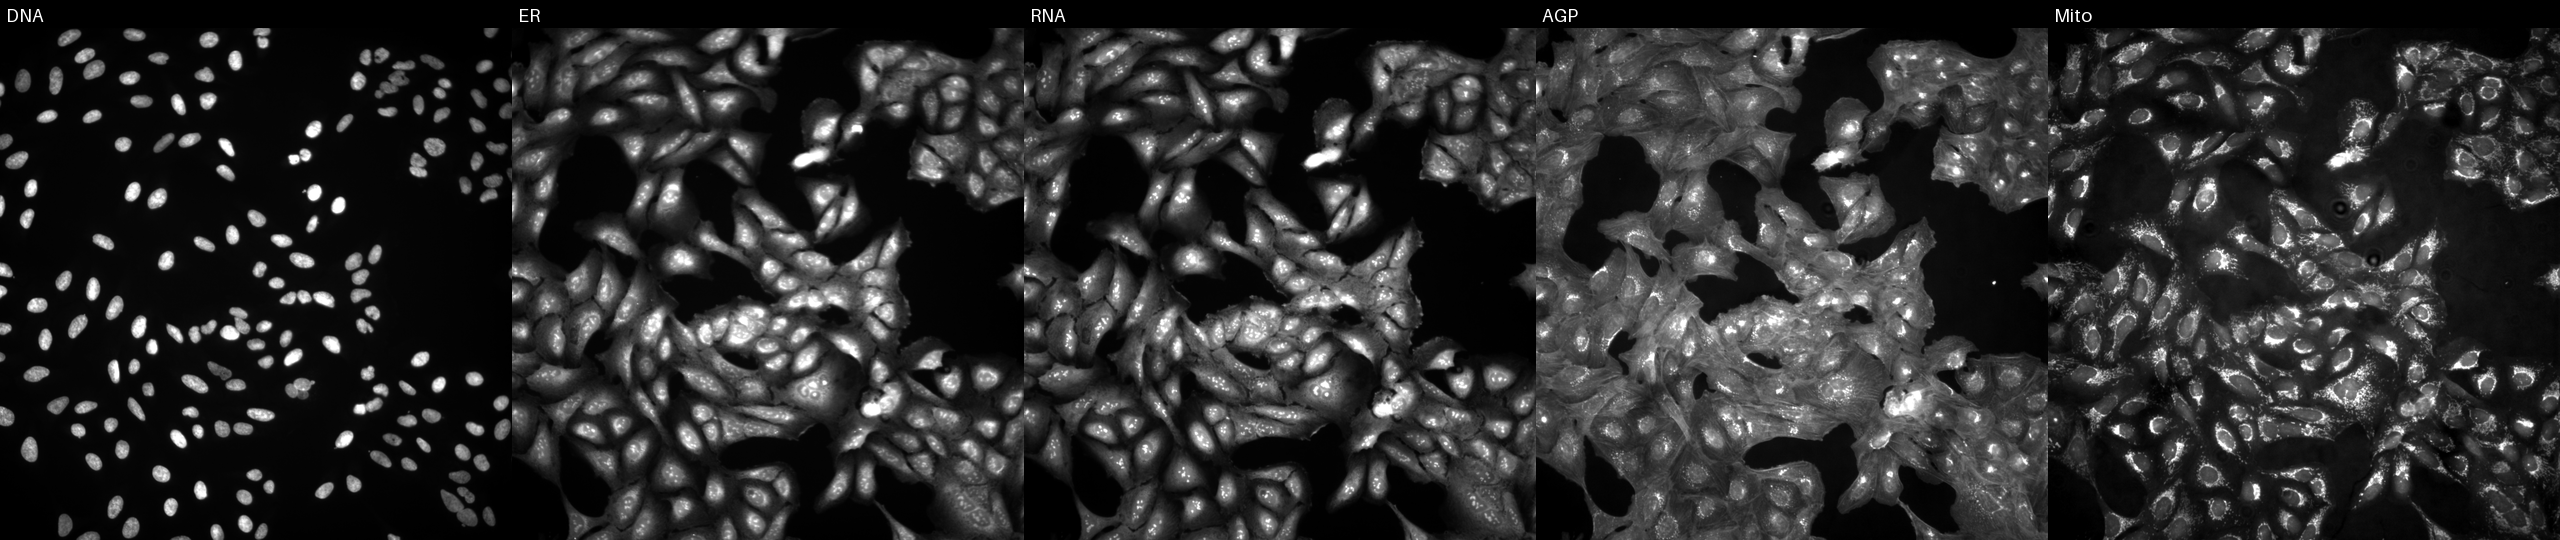
U2OS cells, Cell Painting assay, untreated (empty-well control) (JUMP id JCP2022_999999). From left to right: DNA, ER, RNA, AGP, and Mito. Each panel is percentile-stretched 16-bit fluorescence. Source 4, plate BR00123946, well C11.